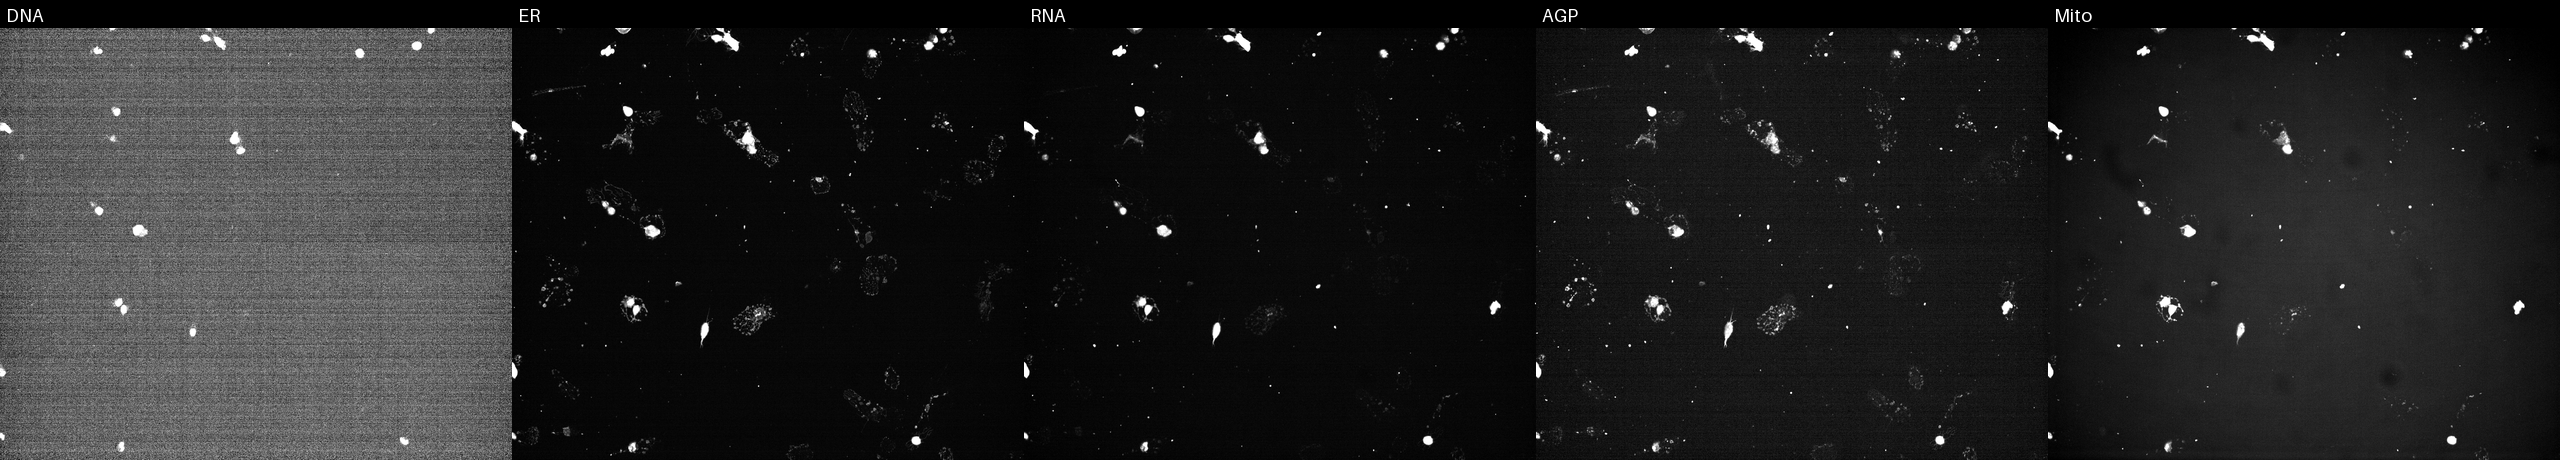
High-content fluorescence microscopy (Cell Painting). Cell line: U2OS. Perturbation: perturbed with a small-molecule compound (InChIKey PHXJVRSECIGDHY-UHFFFAOYSA-N) (JUMP id JCP2022_068713). Channels (left→right): DNA (nuclei); ER (endoplasmic reticulum); RNA (nucleoli and cytoplasmic RNA); AGP (actin cytoskeleton, Golgi, and plasma membrane); Mito (mitochondria). Source 7, plate CP2-SC1-25, well J08.